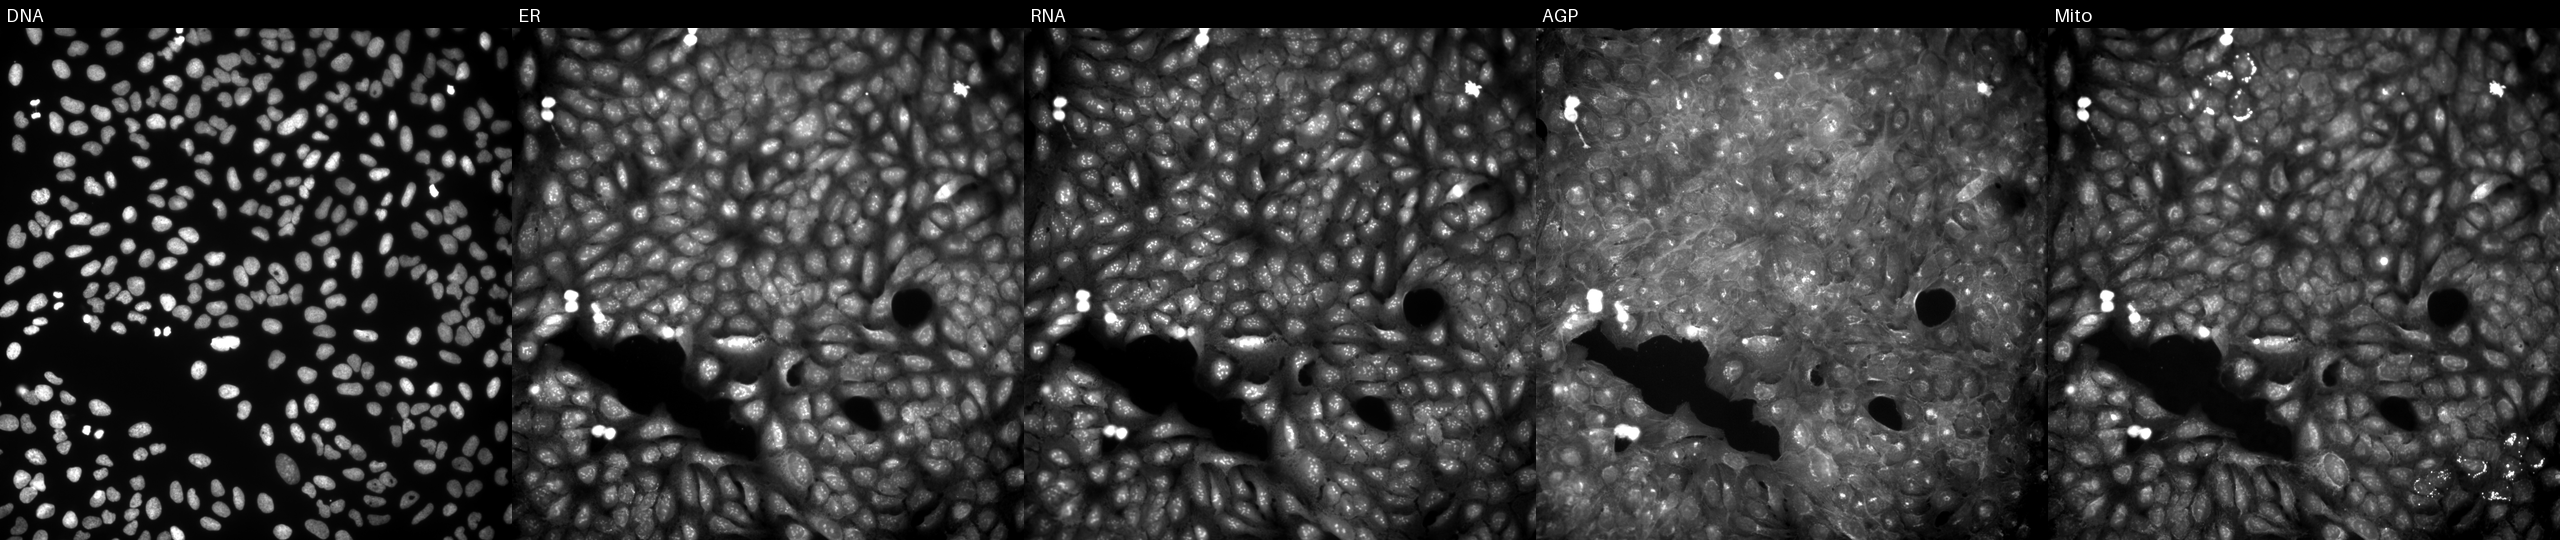
Five-channel Cell Painting image of U2OS cells perturbed with a small-molecule compound (InChIKey YJLMWNONTVTPLE-UHFFFAOYSA-N). From left to right: DNA, ER, RNA, AGP, and Mito.